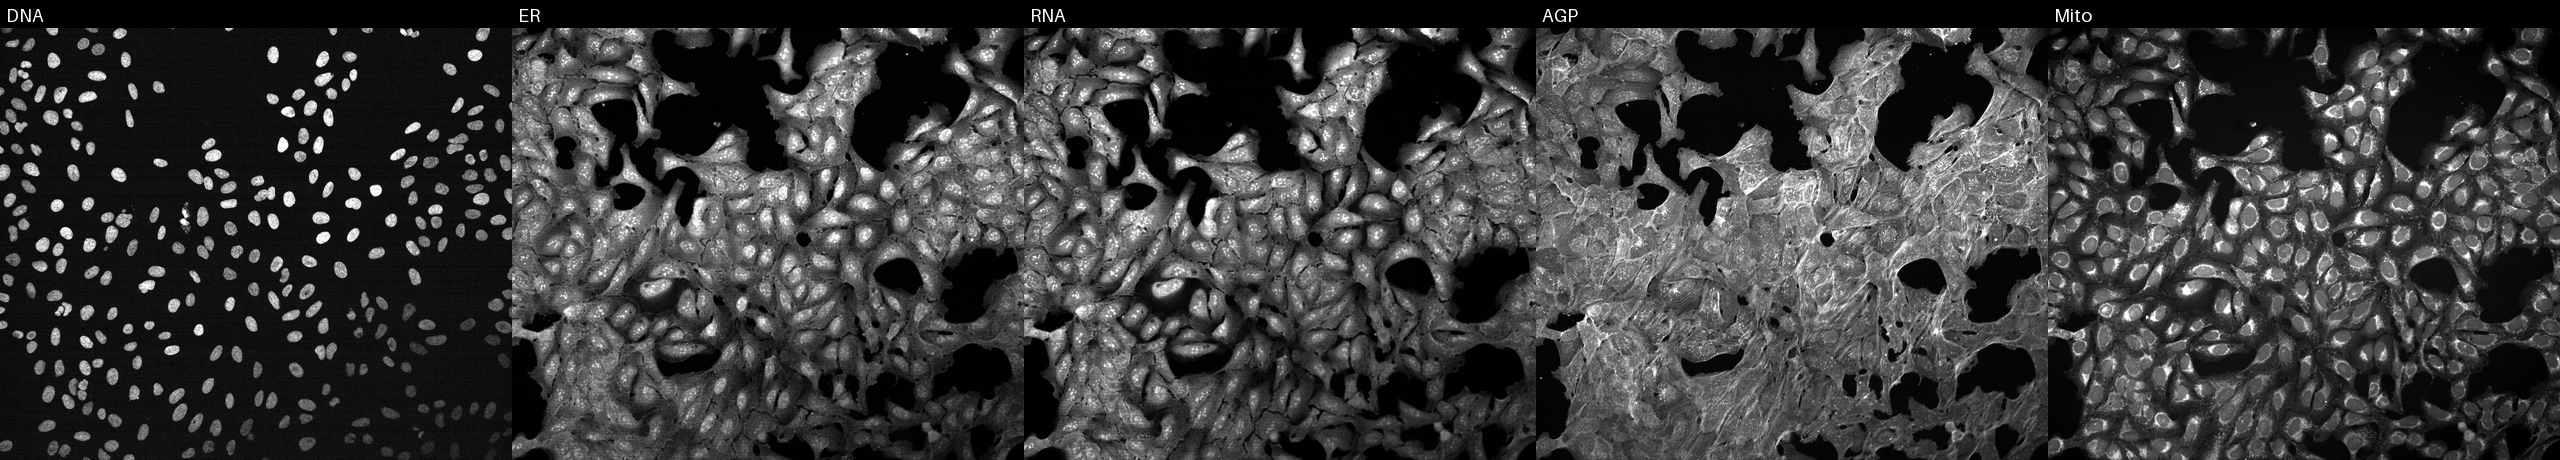
Panels show, left to right, Hoechst 33342, concanavalin A, SYTO 14, phalloidin and WGA, MitoTracker. U2OS osteosarcoma cells exposed to a small-molecule compound. Cell Painting assay, JUMP-CP dataset.